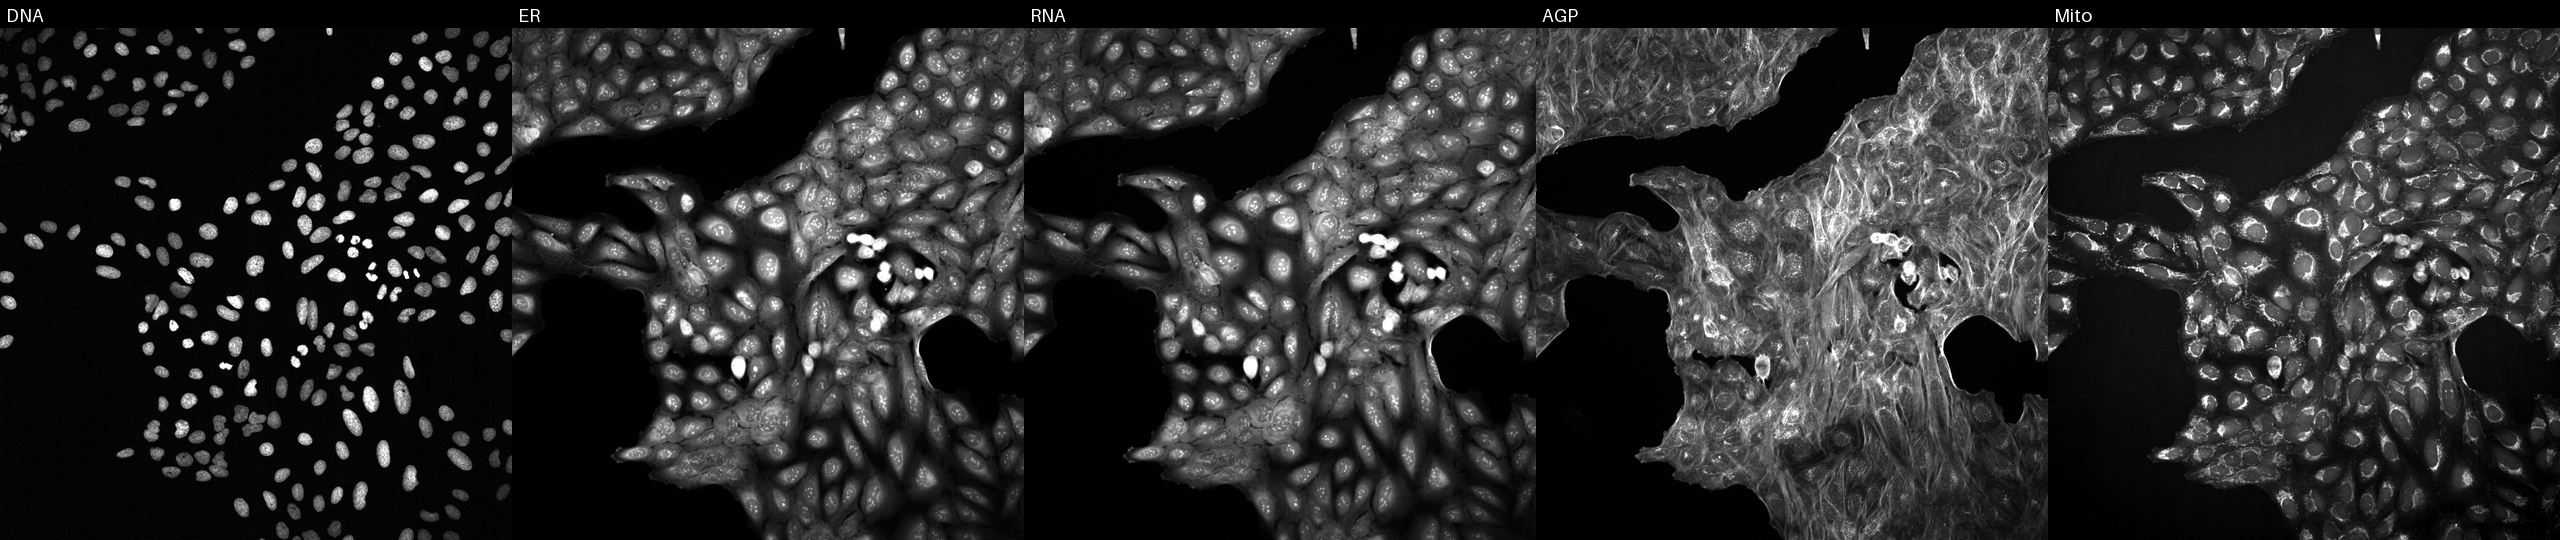
This image strip shows the five Cell Painting channels for a single field of U2OS cells with an unidentified perturbation (not annotated in JUMP metadata). The five panels, left to right, show DNA (nuclei); ER (endoplasmic reticulum); RNA (nucleoli and cytoplasmic RNA); AGP (actin cytoskeleton, Golgi, and plasma membrane); Mito (mitochondria). Source 2, plate 1053601756, well B19.